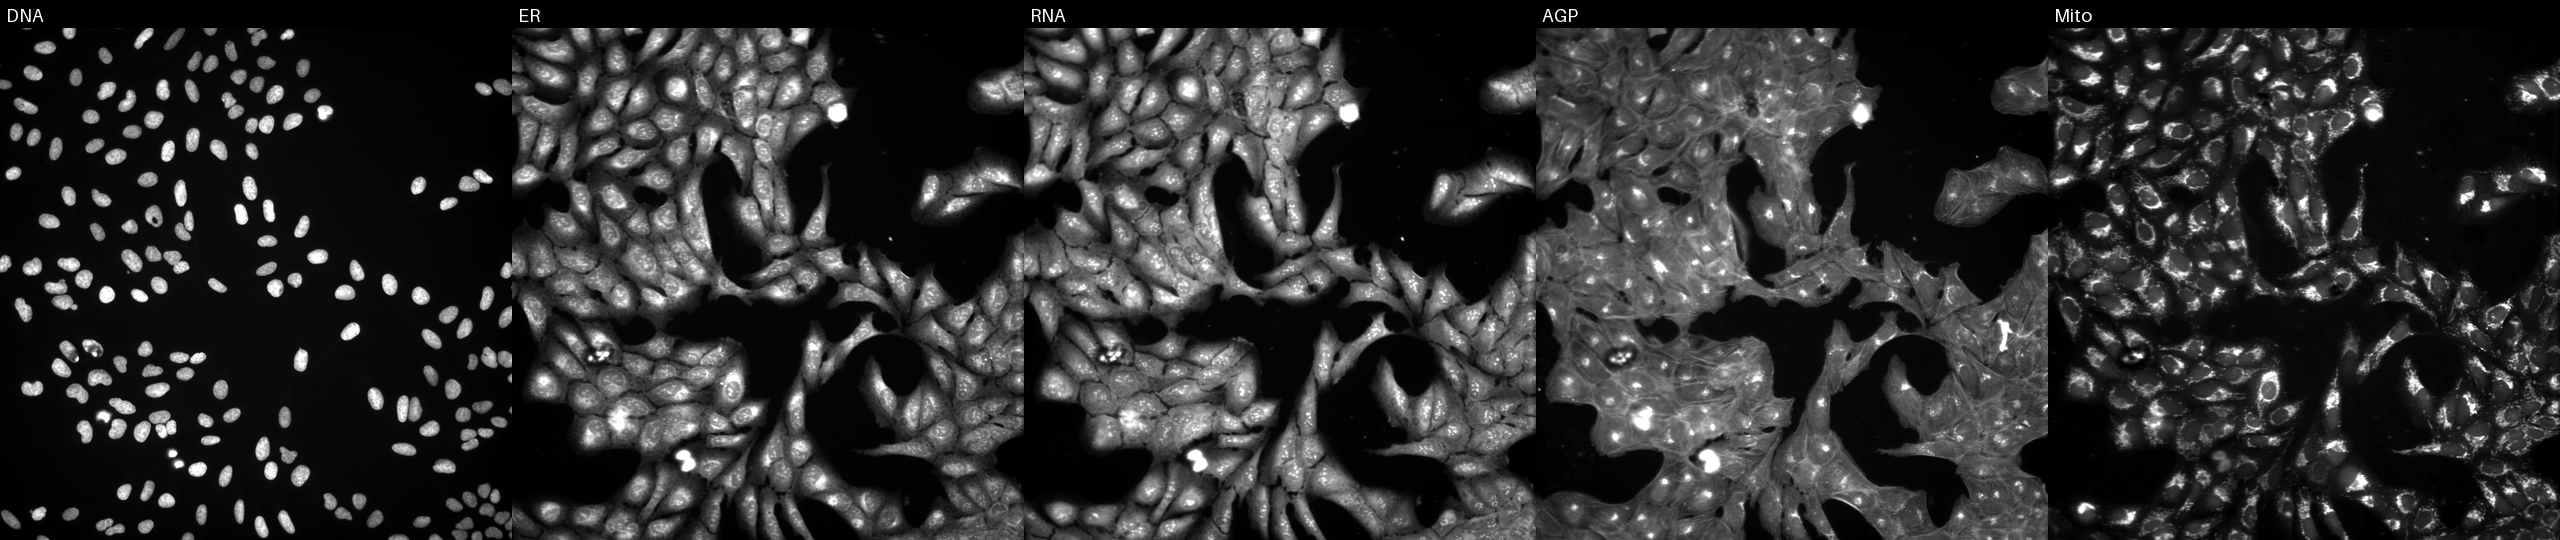
U2OS cells, Cell Painting assay, perturbed with a small-molecule compound (JUMP id JCP2022_083435). Channels (left→right): Hoechst 33342, concanavalin A, SYTO 14, phalloidin and WGA, MitoTracker. Each panel is percentile-stretched 16-bit fluorescence. Source 3, plate BR5867a3, well C03.